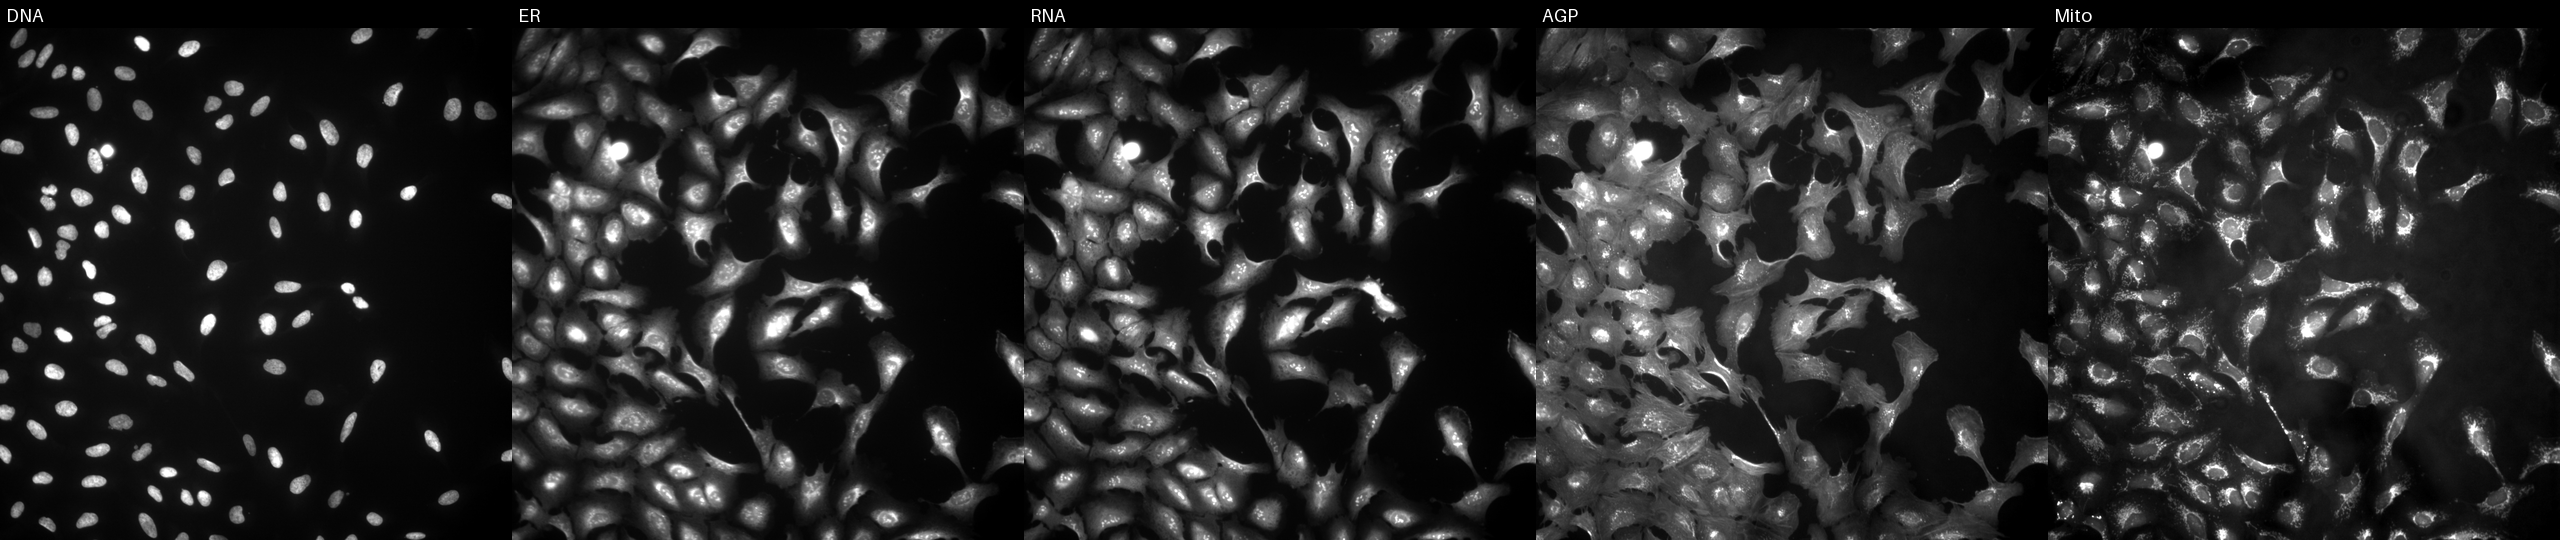
Channels (left→right): Hoechst 33342, concanavalin A, SYTO 14, phalloidin and WGA, MitoTracker. U2OS osteosarcoma cells transduced with an ORF construct for ASS1 (JUMP id JCP2022_900108). Cell Painting assay, JUMP-CP dataset. Source 4, plate BR00123506, well K02.